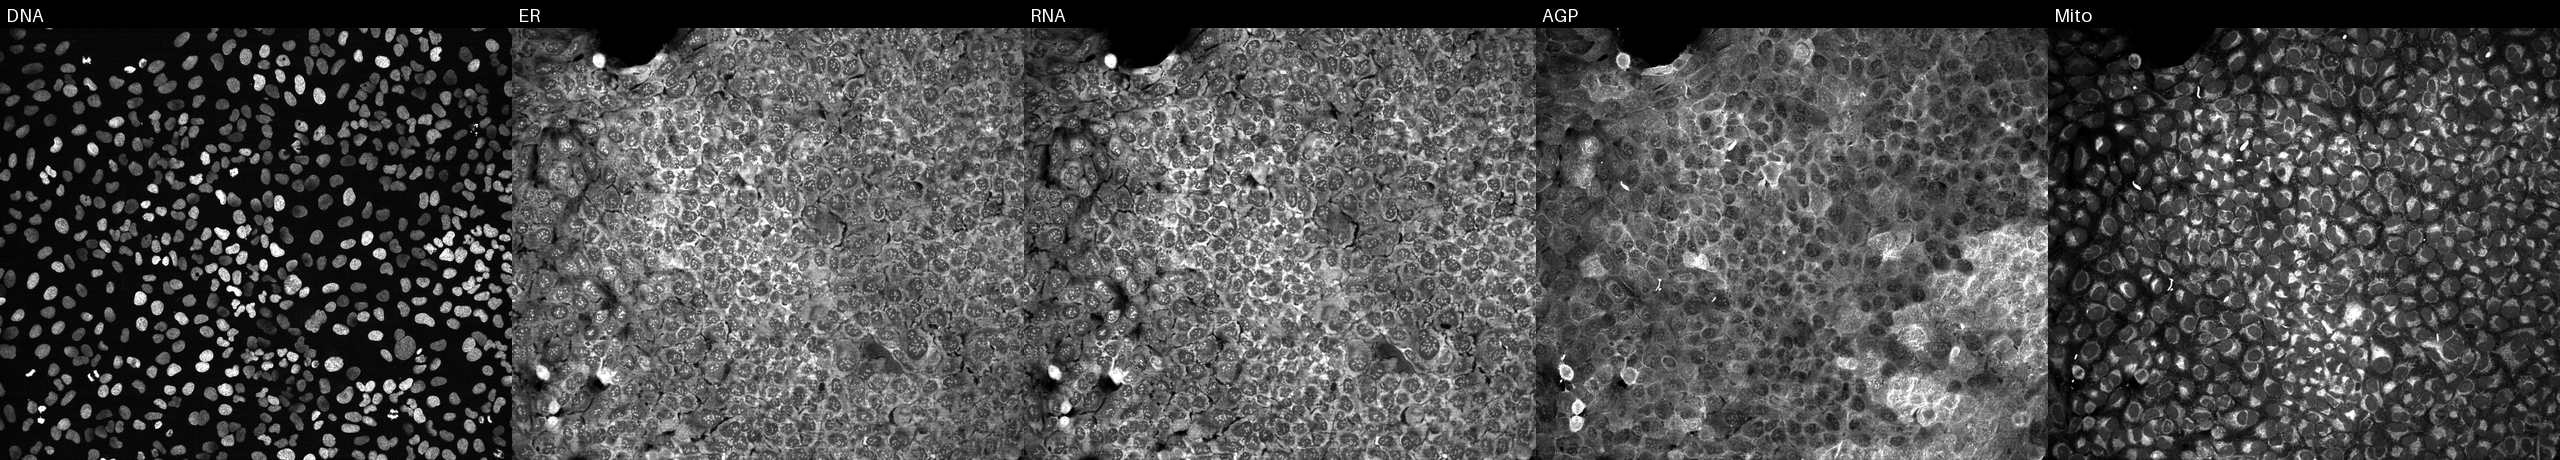
Five-channel Cell Painting image of U2OS cells with no CRISPR guide (negative control). Panels show, left to right, Hoechst 33342, concanavalin A, SYTO 14, phalloidin and WGA, MitoTracker.